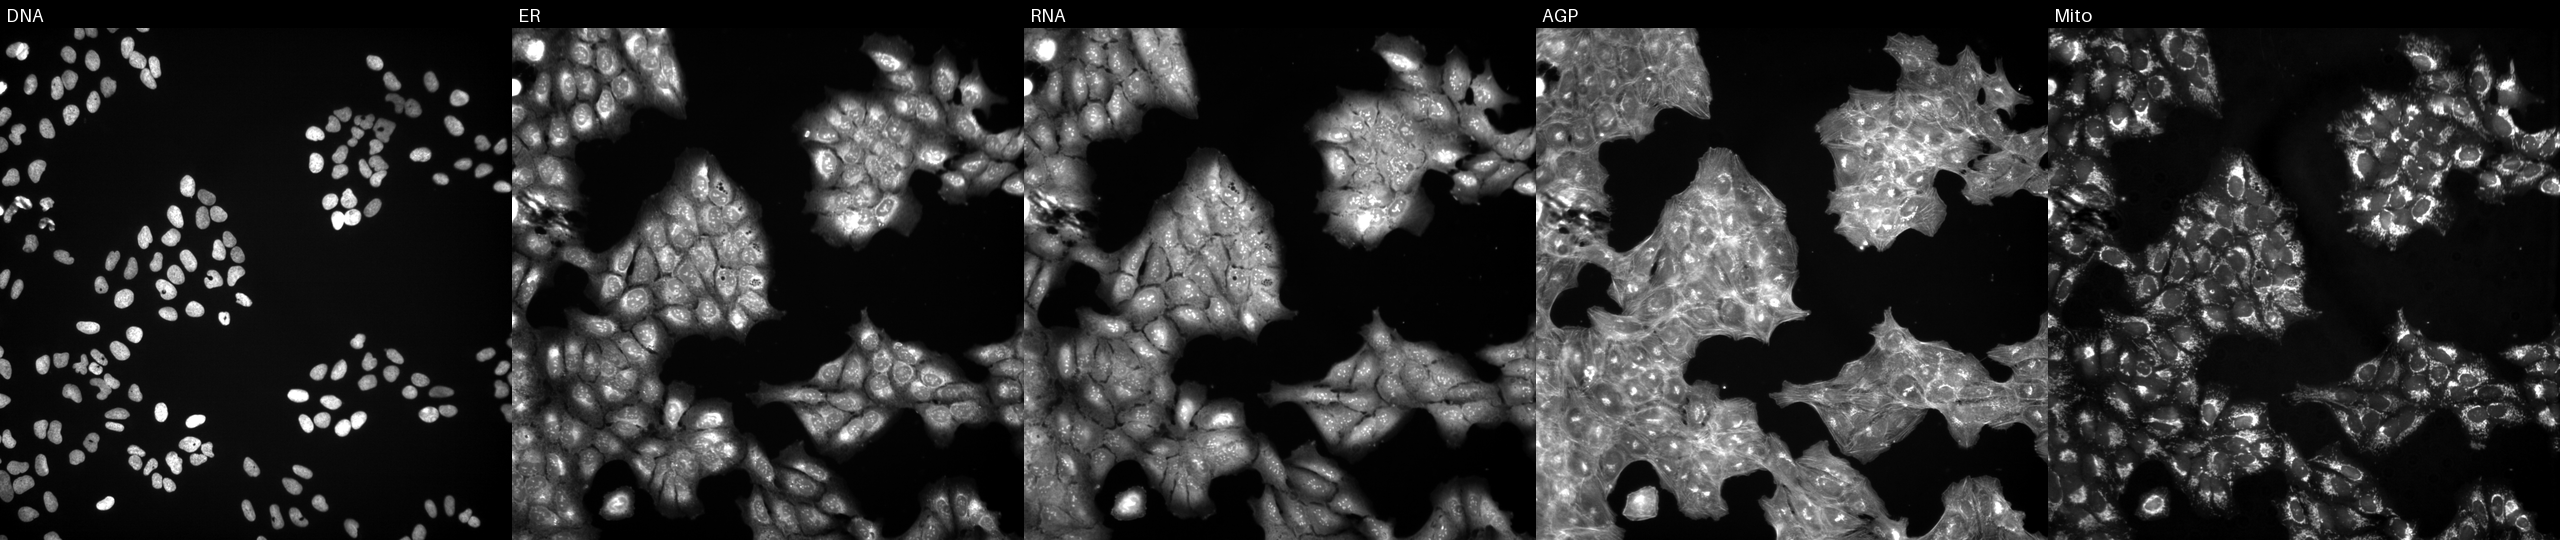
Five-channel Cell Painting image of U2OS cells exposed to a small-molecule compound (InChIKey OAVGBZOFDPFGPJ-UHFFFAOYSA-N) [SMILES: CN1CCN(c2nc(C3=C(c4c[nH]c5ccccc45)C(=O)NC3=O)c3ccccc3n2)CC1]. The five panels, left to right, show DNA (nuclei); ER (endoplasmic reticulum); RNA (nucleoli and cytoplasmic RNA); AGP (actin cytoskeleton, Golgi, and plasma membrane); Mito (mitochondria). Source 3, plate JCPQC053, well N03.